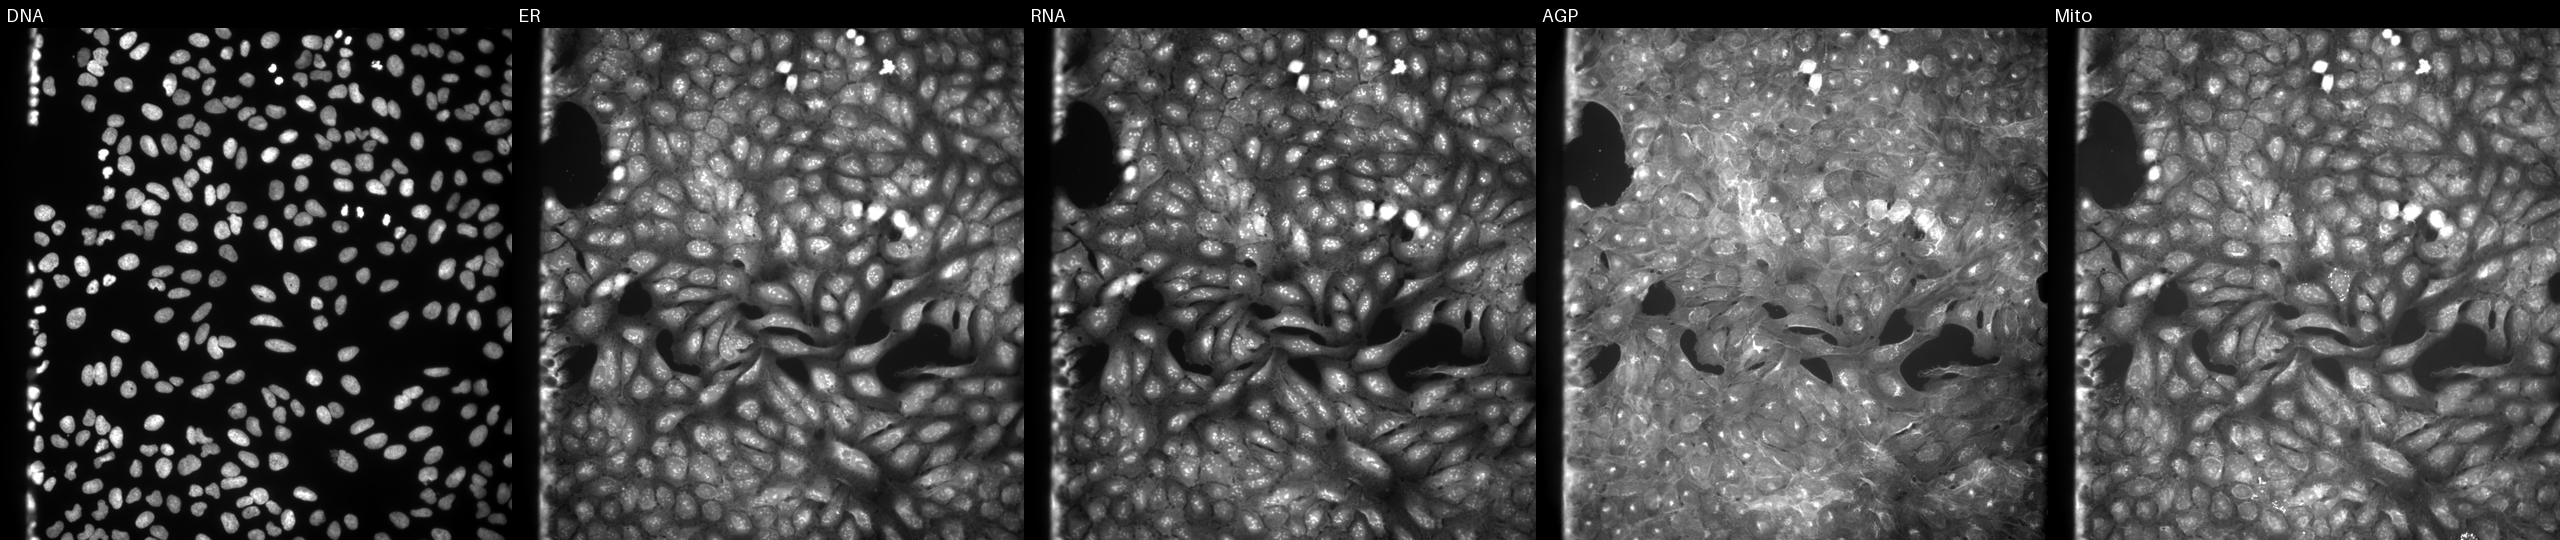
JUMP Cell Painting — COMPOUND plate. U2OS cells perturbed with a small-molecule compound (InChIKey ZYFQRLKKAYZJIL-UHFFFAOYSA-N) [SMILES: Cc1ccc(-c2nn(CC(=O)NC(C)c3ccccc3)c(=O)c3ccccc23)cc1] (JUMP id JCP2022_116433). Panels show, left to right, DNA (nuclei); ER (endoplasmic reticulum); RNA (nucleoli and cytoplasmic RNA); AGP (actin cytoskeleton, Golgi, and plasma membrane); Mito (mitochondria).